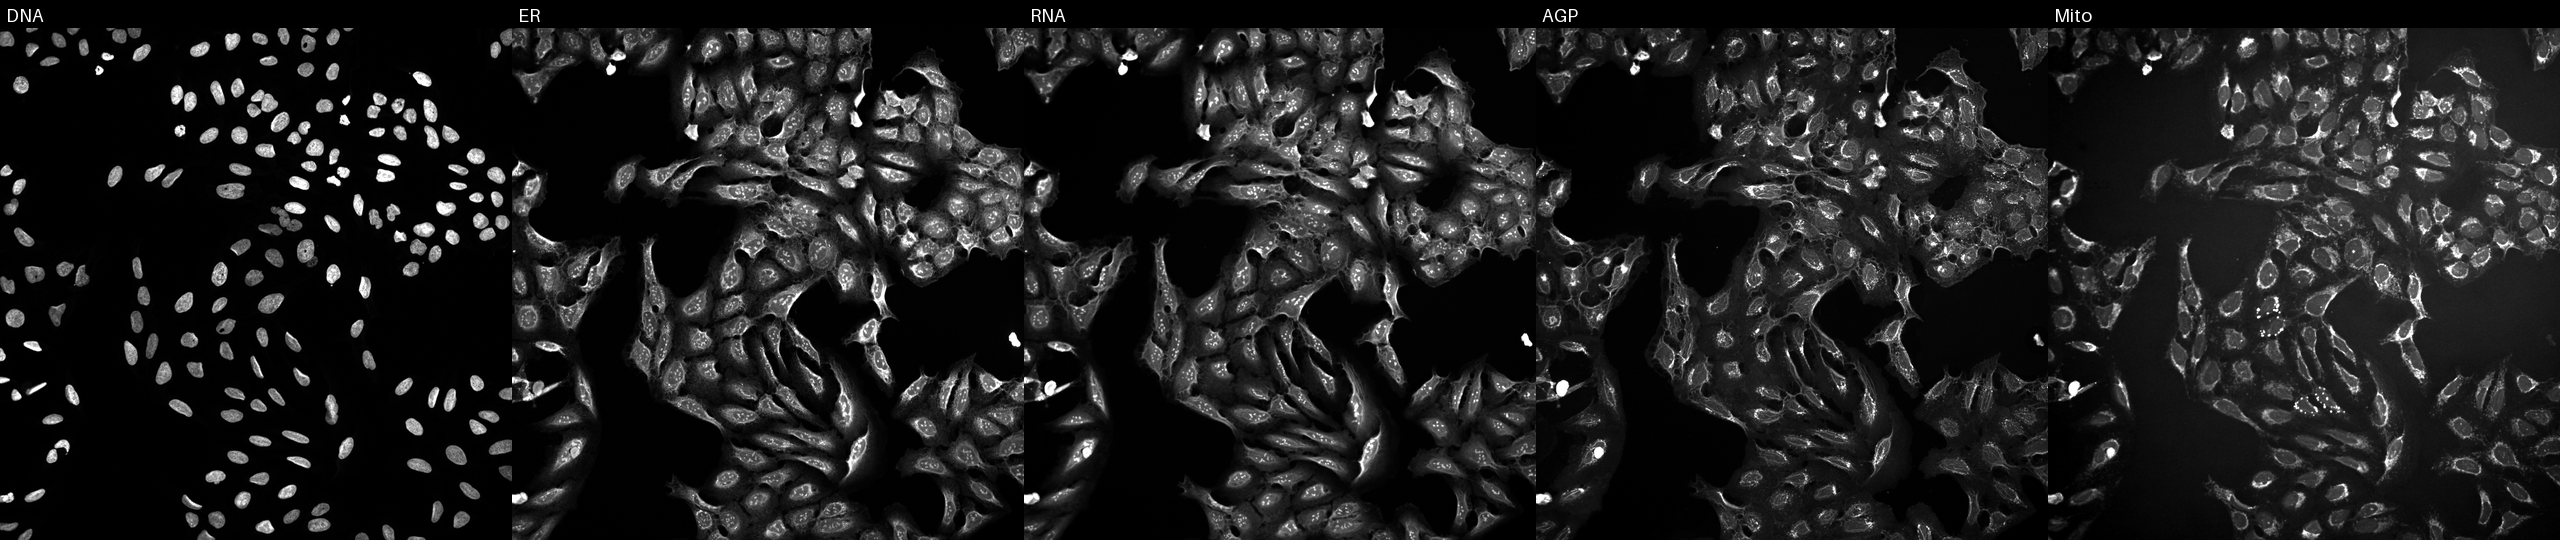
U2OS cells, Cell Painting assay, perturbed with a small-molecule compound (InChIKey HSUGRBWQSSZJOP-UHFFFAOYSA-N) (JUMP id JCP2022_032357). The five panels, left to right, show DNA, ER, RNA, AGP, and Mito. Each panel is percentile-stretched 16-bit fluorescence. Source 10, plate Dest210803-153958, well P20.